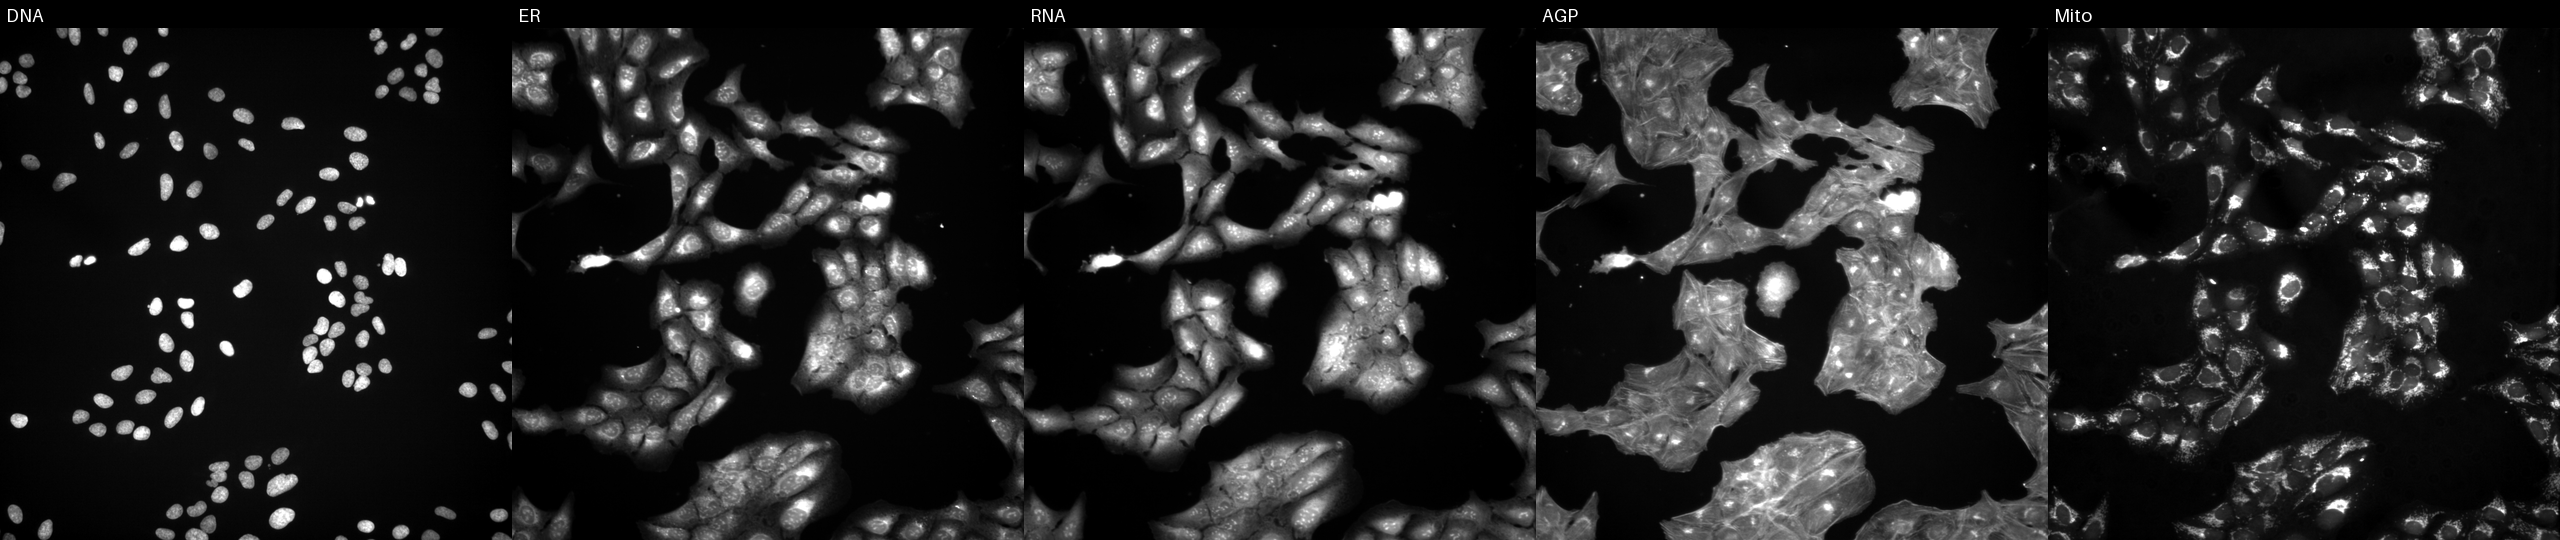
U2OS cells, Cell Painting assay, perturbed with a small-molecule compound (InChIKey ZNNLBTZKUZBEKO-UHFFFAOYSA-N). Panels show, left to right, DNA, ER, RNA, AGP, and Mito. Each panel is percentile-stretched 16-bit fluorescence.